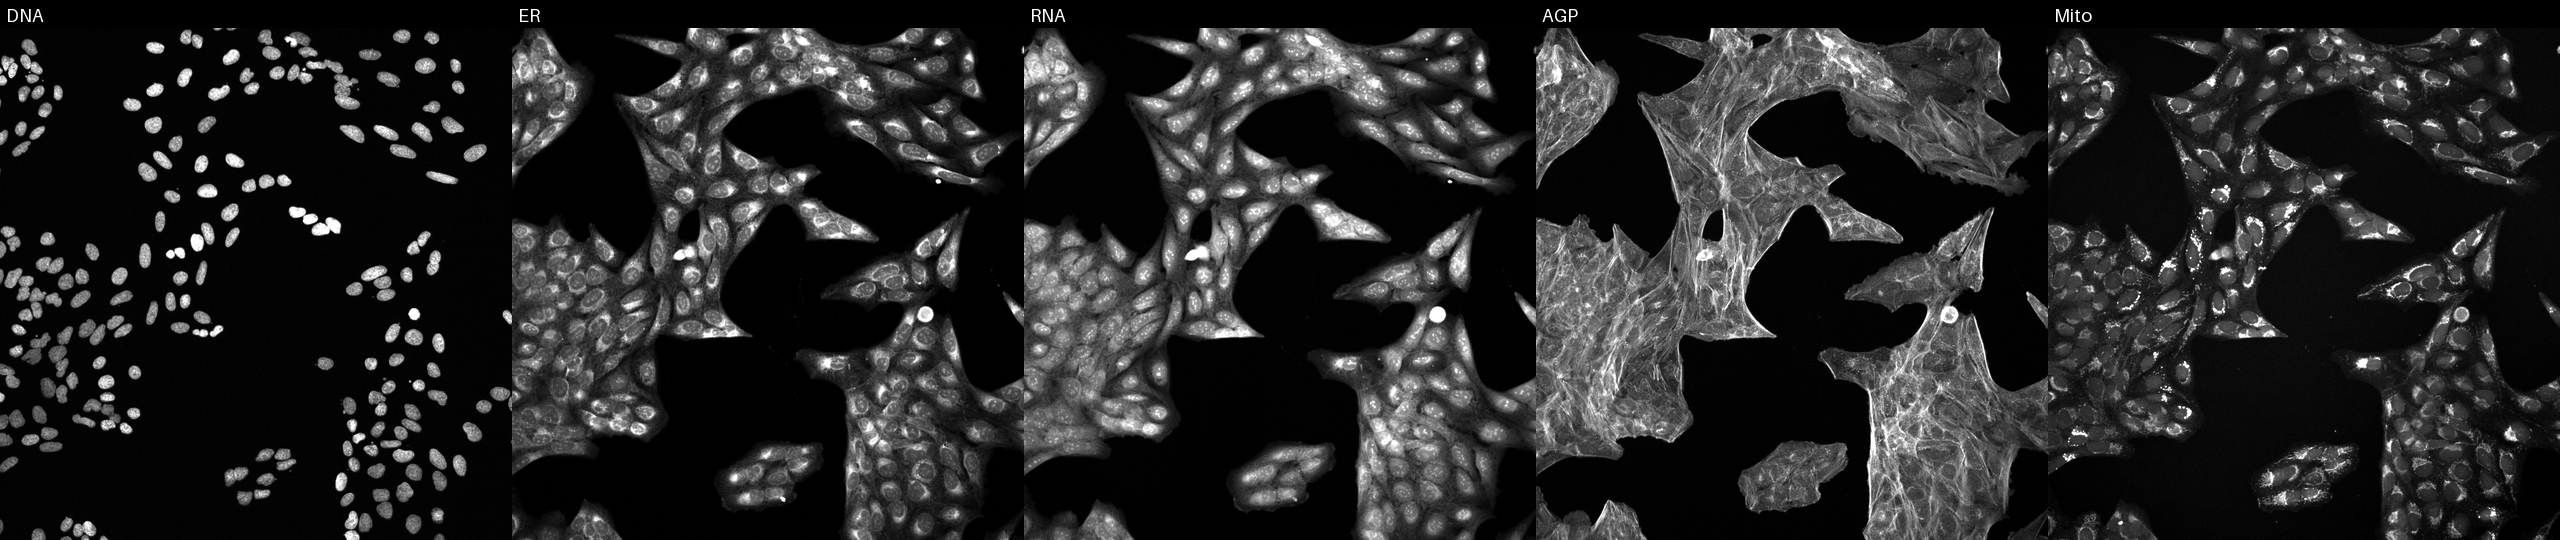
This image strip shows the five Cell Painting channels for a single field of U2OS cells exposed to a small-molecule compound (InChIKey RYMZZMVNJRMUDD-UHFFFAOYSA-N) (JUMP id JCP2022_081555). Panels show, left to right, DNA, ER, RNA, AGP, and Mito. Source 6, plate 110000293081, well N02.